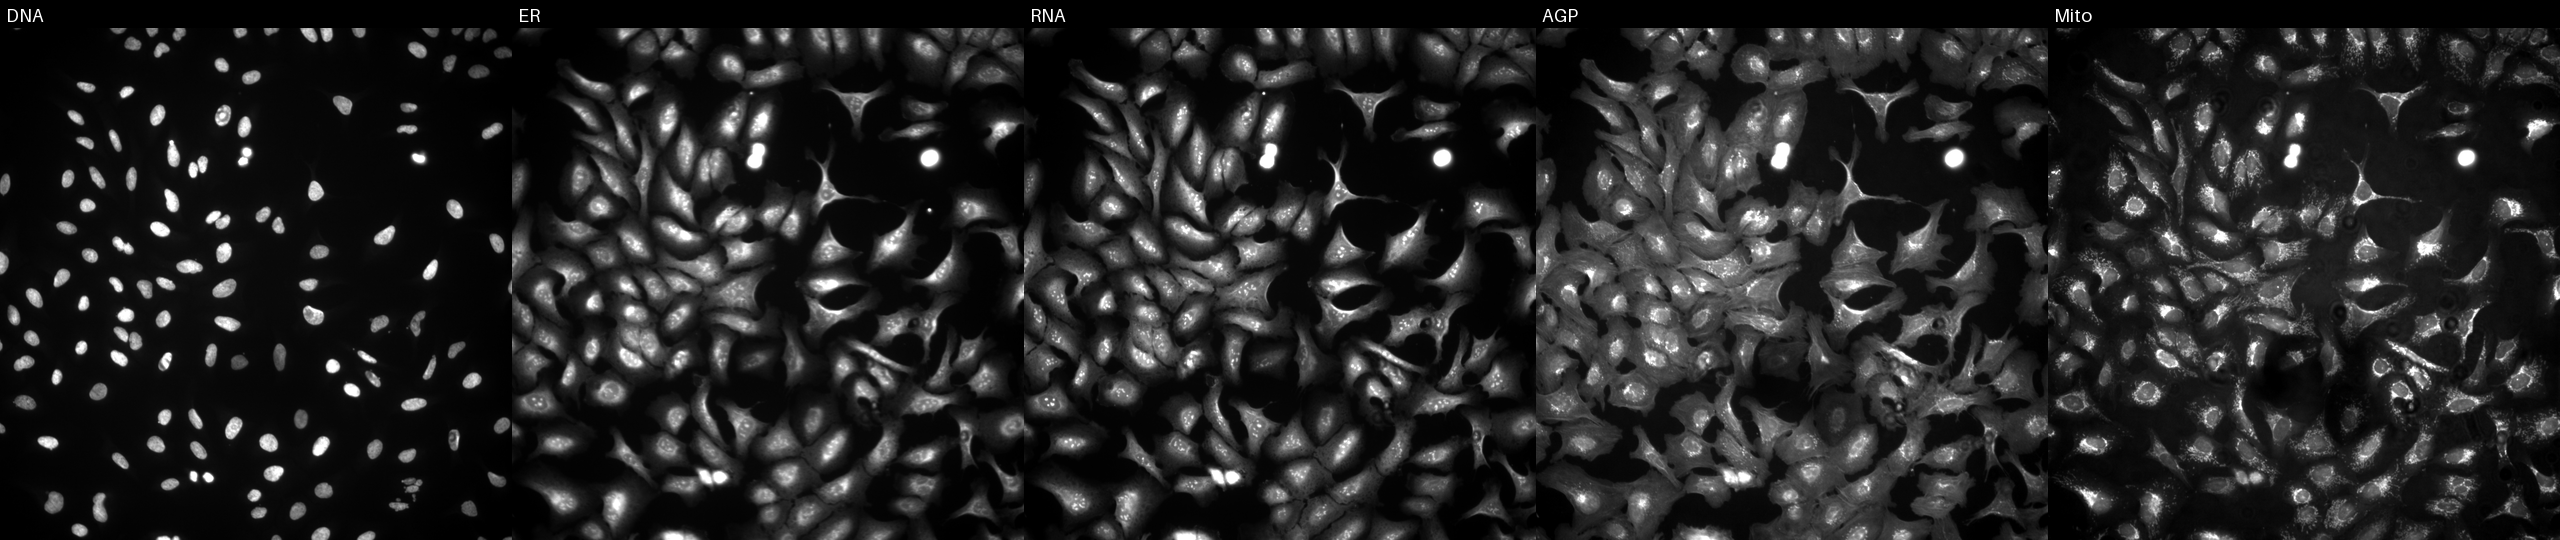
U2OS cells, Cell Painting assay, with C1orf87 overexpressed (ORF) (JUMP id JCP2022_912246). Panels show, left to right, DNA, ER, RNA, AGP, and Mito. Each panel is percentile-stretched 16-bit fluorescence.